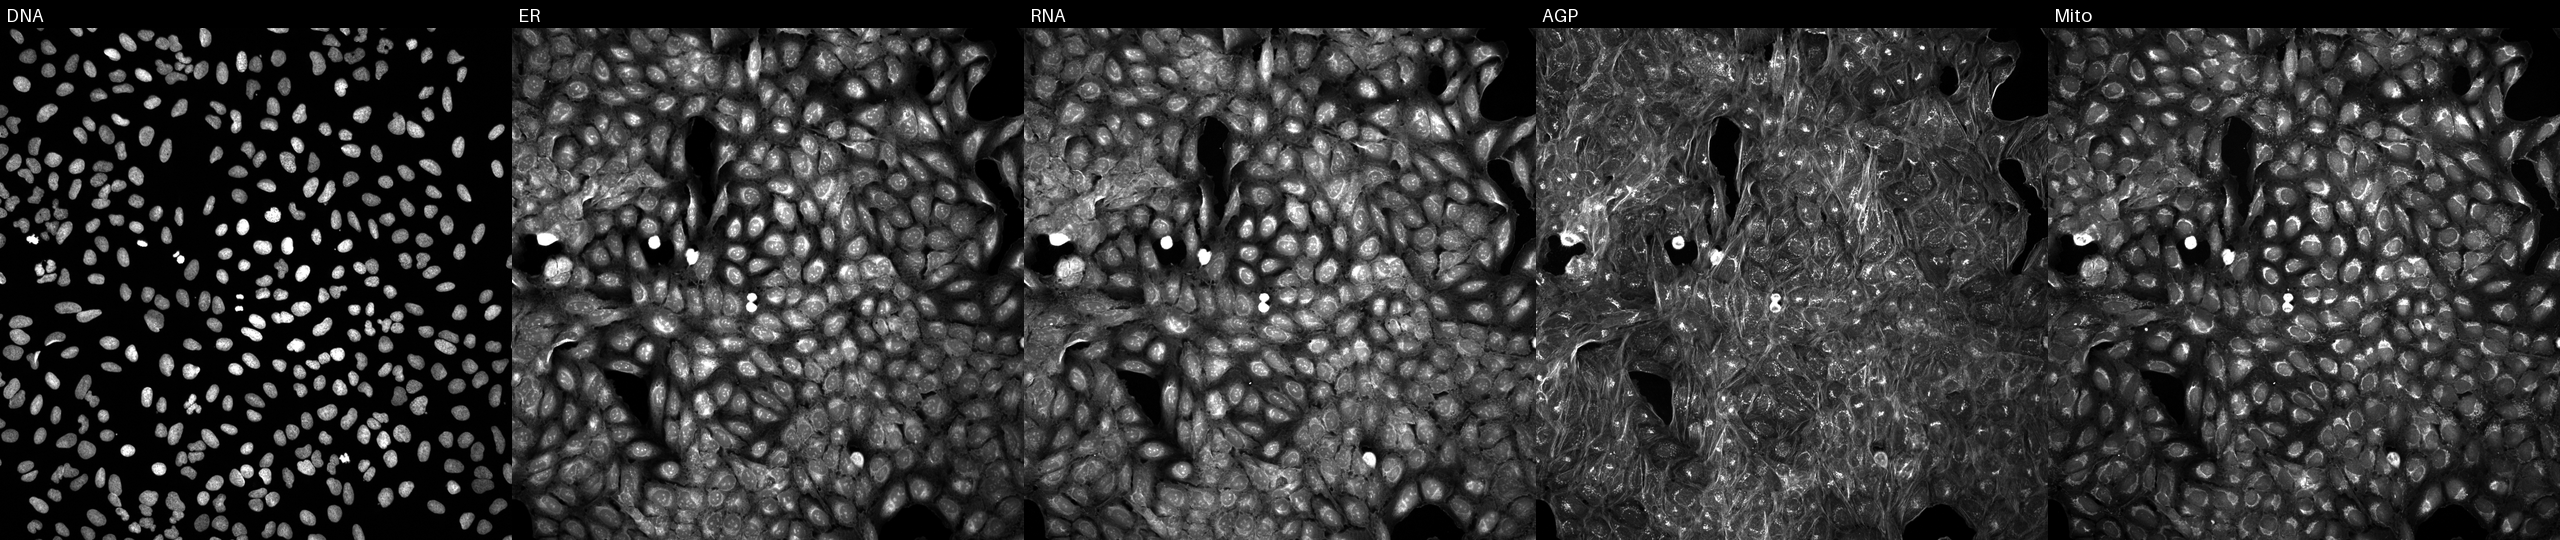
U2OS cells, Cell Painting assay, perturbed with a small-molecule compound [SMILES: COc1cc(OC)cc(C(C(=O)NC2CCCCC2)N(C(=O)c2ccno2)c2ccccc2)c1]. From left to right: DNA (nuclei); ER (endoplasmic reticulum); RNA (nucleoli and cytoplasmic RNA); AGP (actin cytoskeleton, Golgi, and plasma membrane); Mito (mitochondria). Each panel is percentile-stretched 16-bit fluorescence.